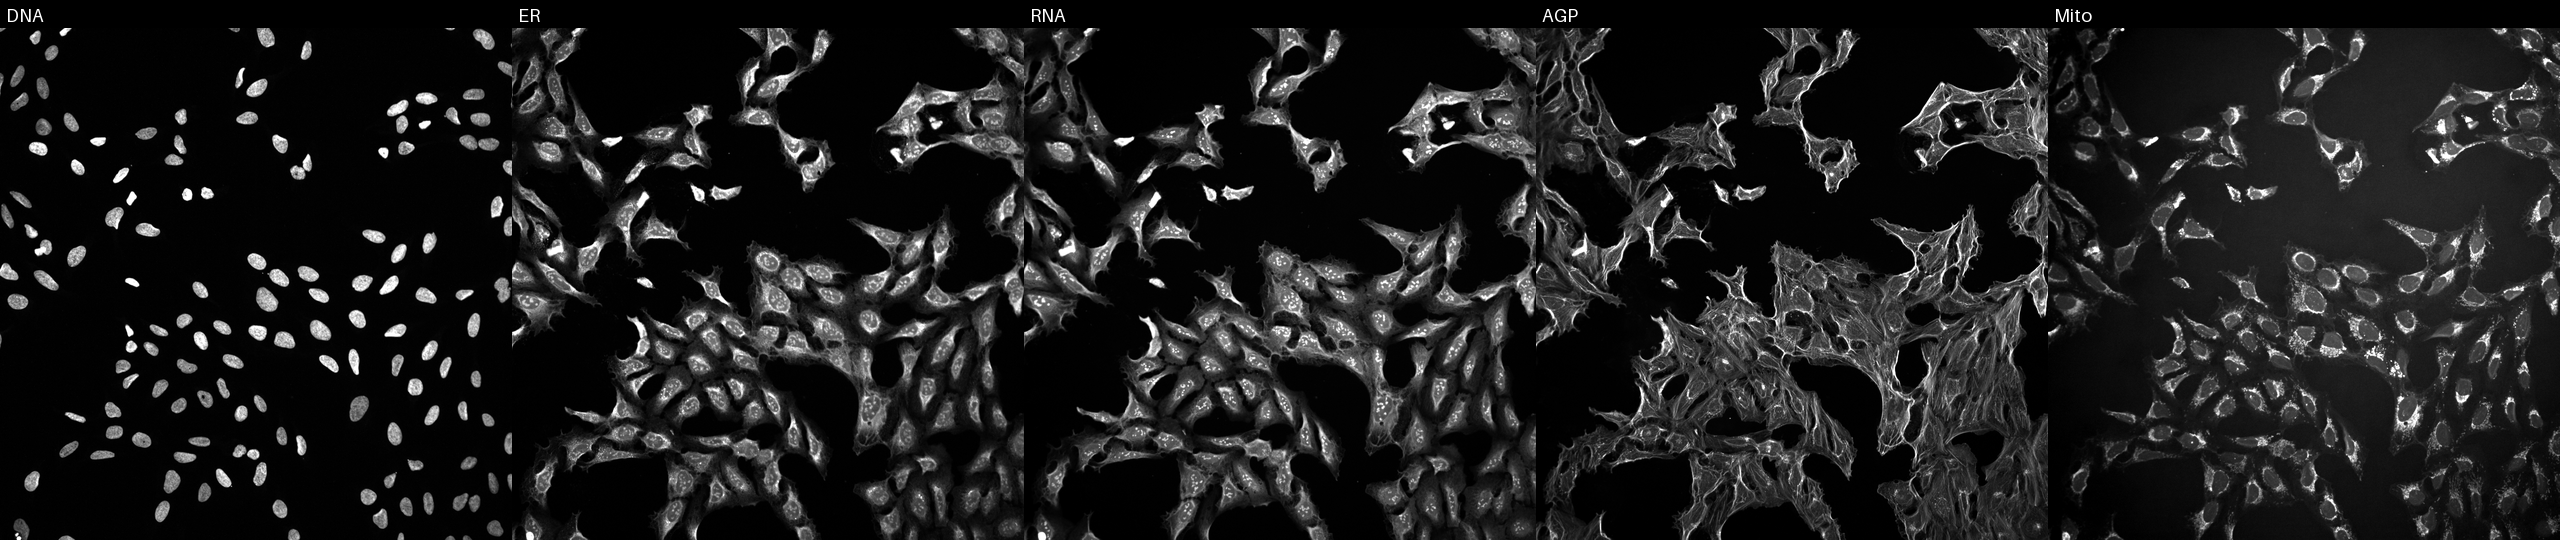
This image strip shows the five Cell Painting channels for a single field of U2OS cells exposed to a small-molecule compound (JUMP id JCP2022_081496). The five panels, left to right, show Hoechst 33342, concanavalin A, SYTO 14, phalloidin and WGA, MitoTracker. Source 10, plate Dest210727-153003, well M09.